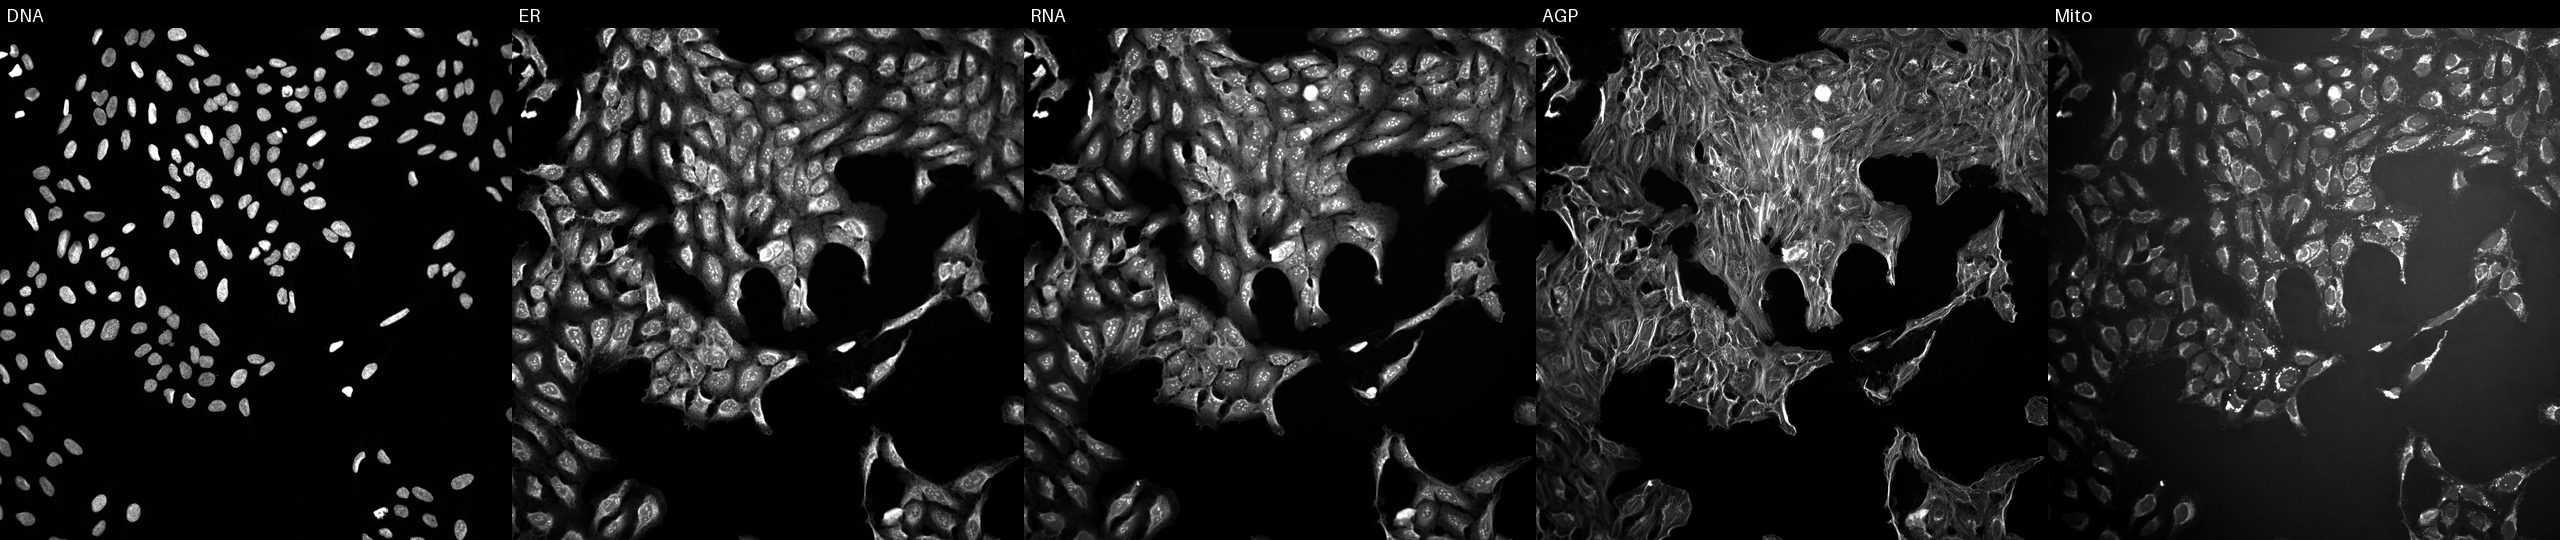
High-content fluorescence microscopy (Cell Painting). Cell line: U2OS. Perturbation: treated with a small-molecule compound (InChIKey NZHGWWWHIYHZNX-UHFFFAOYSA-N). From left to right: Hoechst 33342, concanavalin A, SYTO 14, phalloidin and WGA, MitoTracker. Source 10, plate Dest210727-153003, well B16.